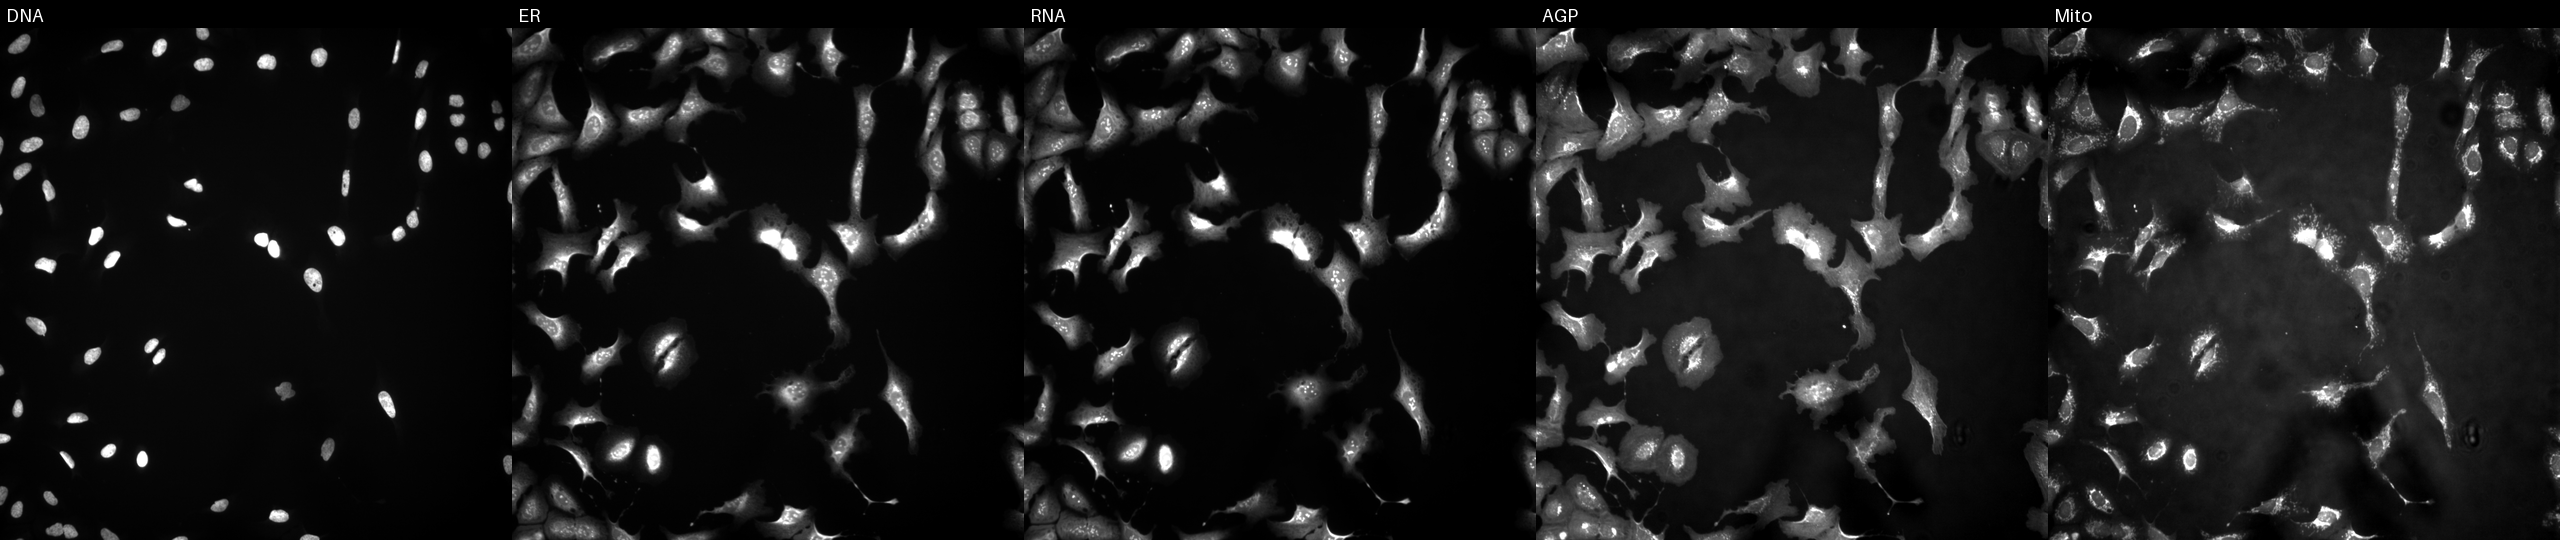
High-content fluorescence microscopy (Cell Painting). Cell line: U2OS. Perturbation: overexpressing DNAH6 via ORF transduction (JUMP id JCP2022_910049). From left to right: DNA, ER, RNA, AGP, and Mito. Source 4, plate BR00121543, well G10.